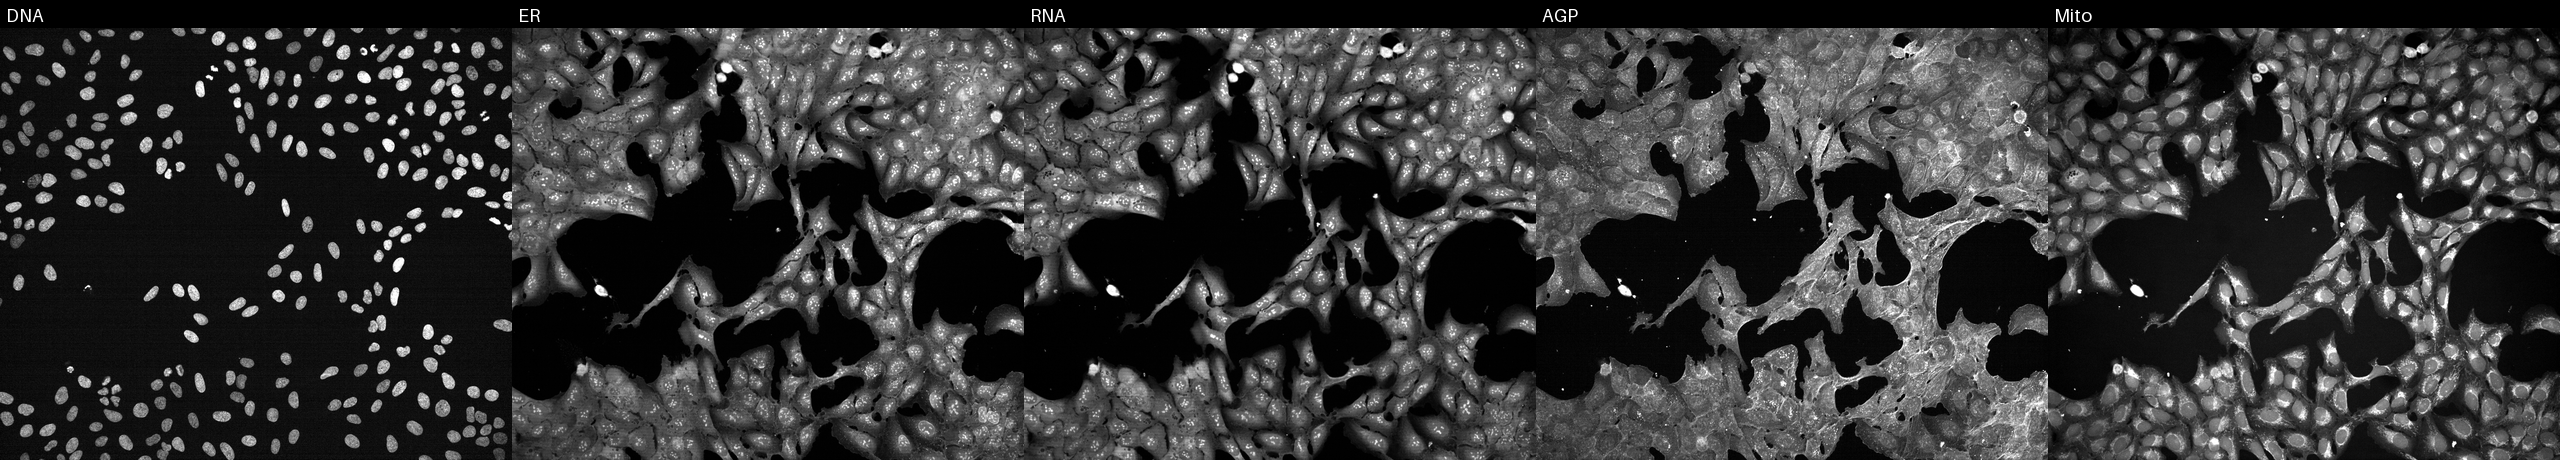
U2OS cells, Cell Painting assay, exposed to a small-molecule compound (InChIKey FERIUCNNQQJTOY-UHFFFAOYSA-N) (JUMP id JCP2022_020163). Channels (left→right): DNA (nuclei); ER (endoplasmic reticulum); RNA (nucleoli and cytoplasmic RNA); AGP (actin cytoskeleton, Golgi, and plasma membrane); Mito (mitochondria). Each panel is percentile-stretched 16-bit fluorescence.